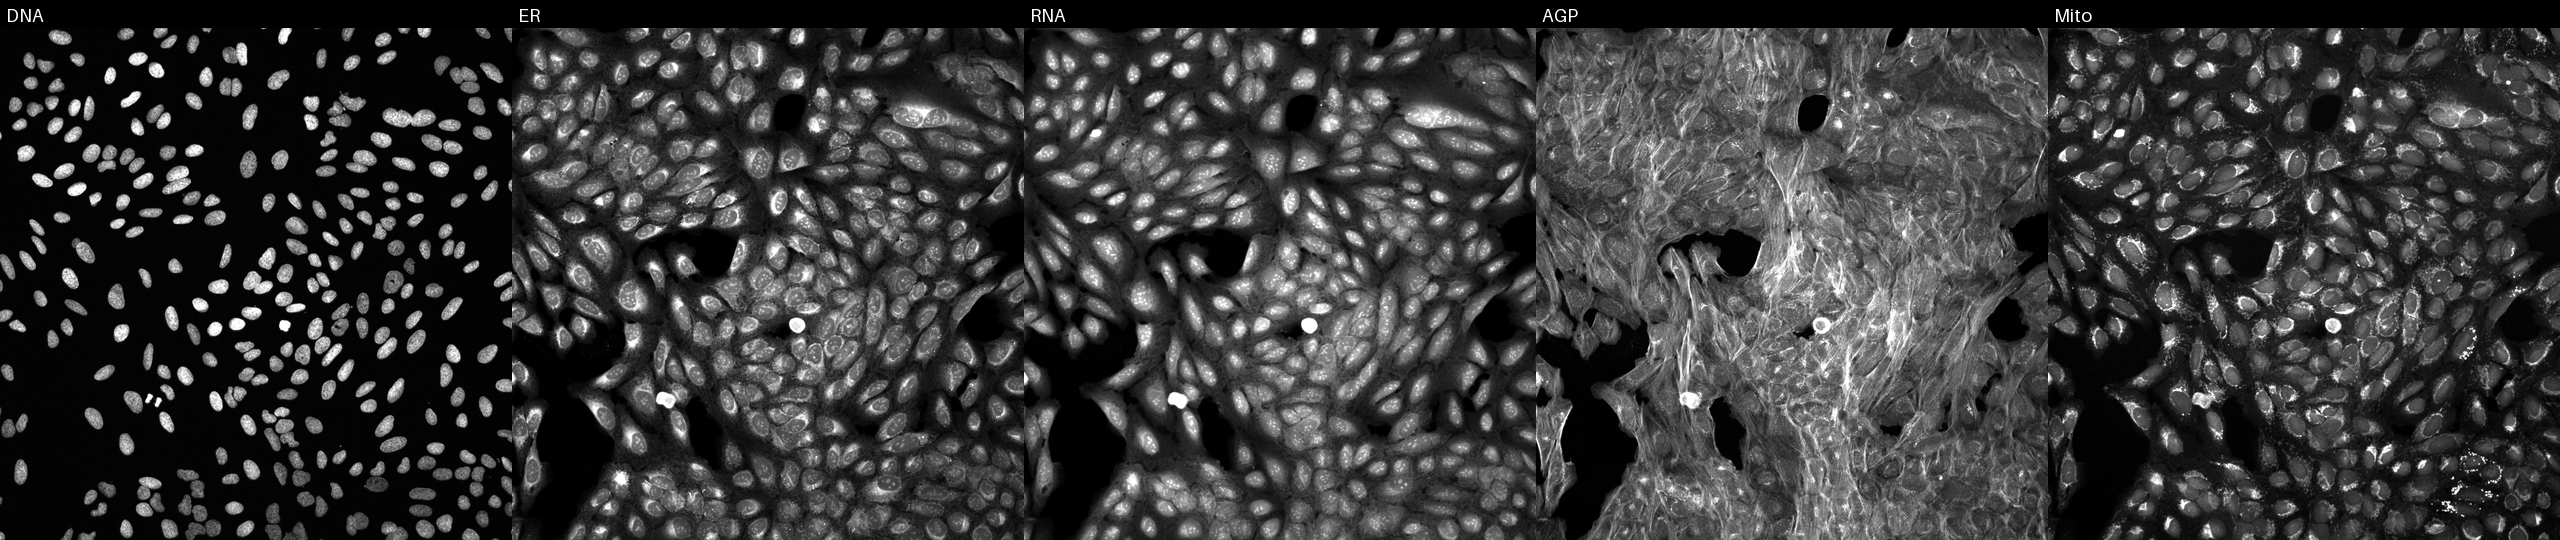
Five-channel Cell Painting image of U2OS cells perturbed with a small-molecule compound (InChIKey JHSXDAWGLCZYSM-UHFFFAOYSA-N). The five panels, left to right, show DNA, ER, RNA, AGP, and Mito.